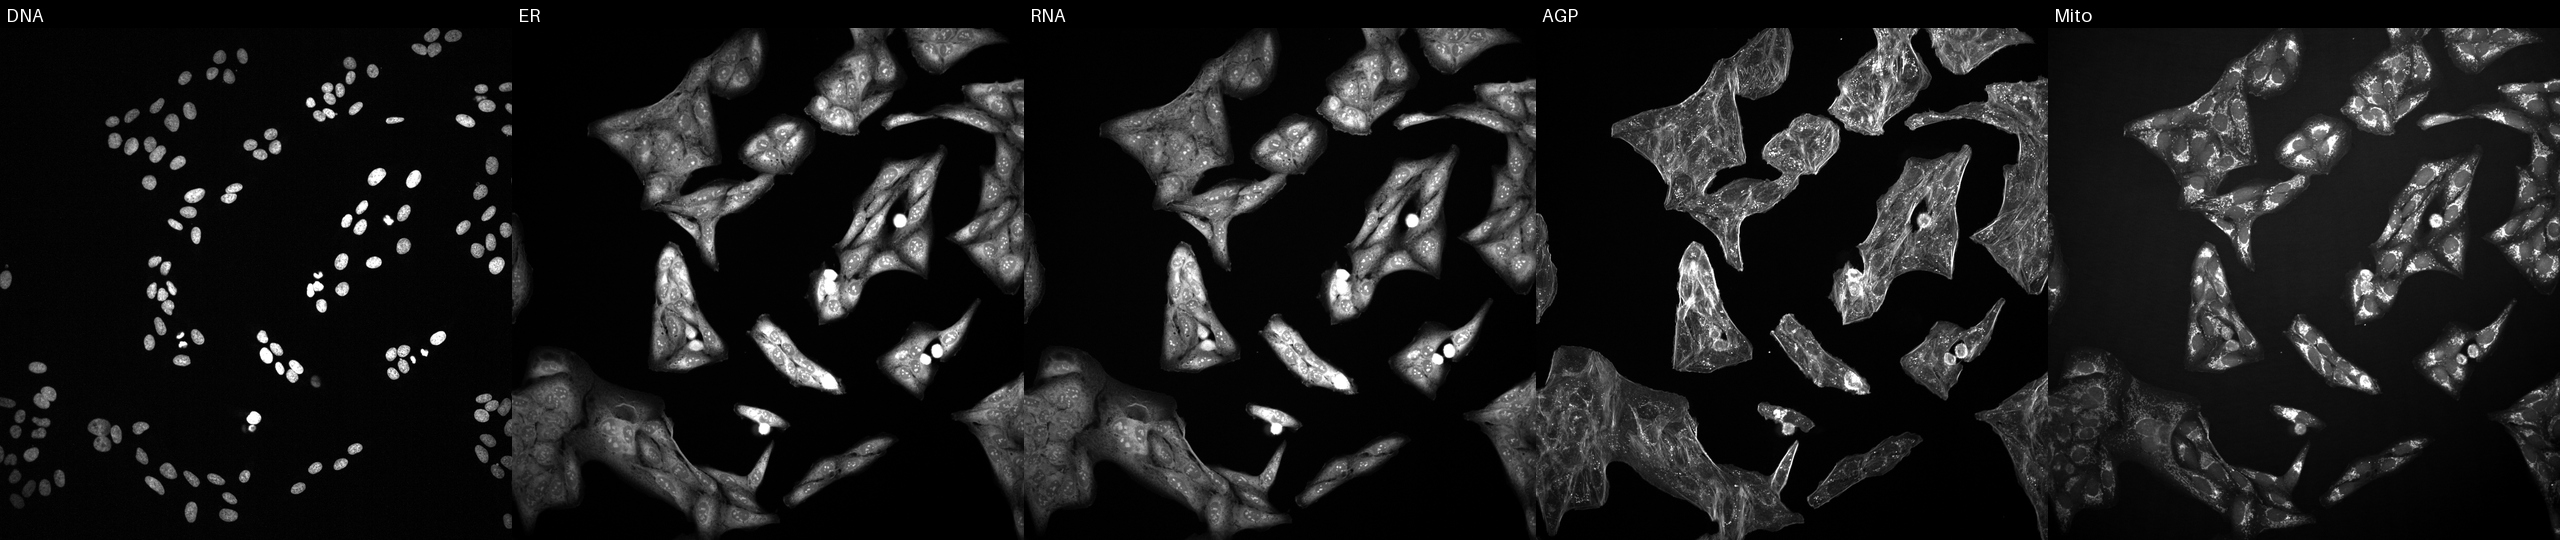
U2OS cells, Cell Painting assay, perturbed with a small-molecule compound (InChIKey VHHVPDKNKPNKHY-UHFFFAOYSA-N) (JUMP id JCP2022_093956). From left to right: Hoechst 33342, concanavalin A, SYTO 14, phalloidin and WGA, MitoTracker. Each panel is percentile-stretched 16-bit fluorescence.